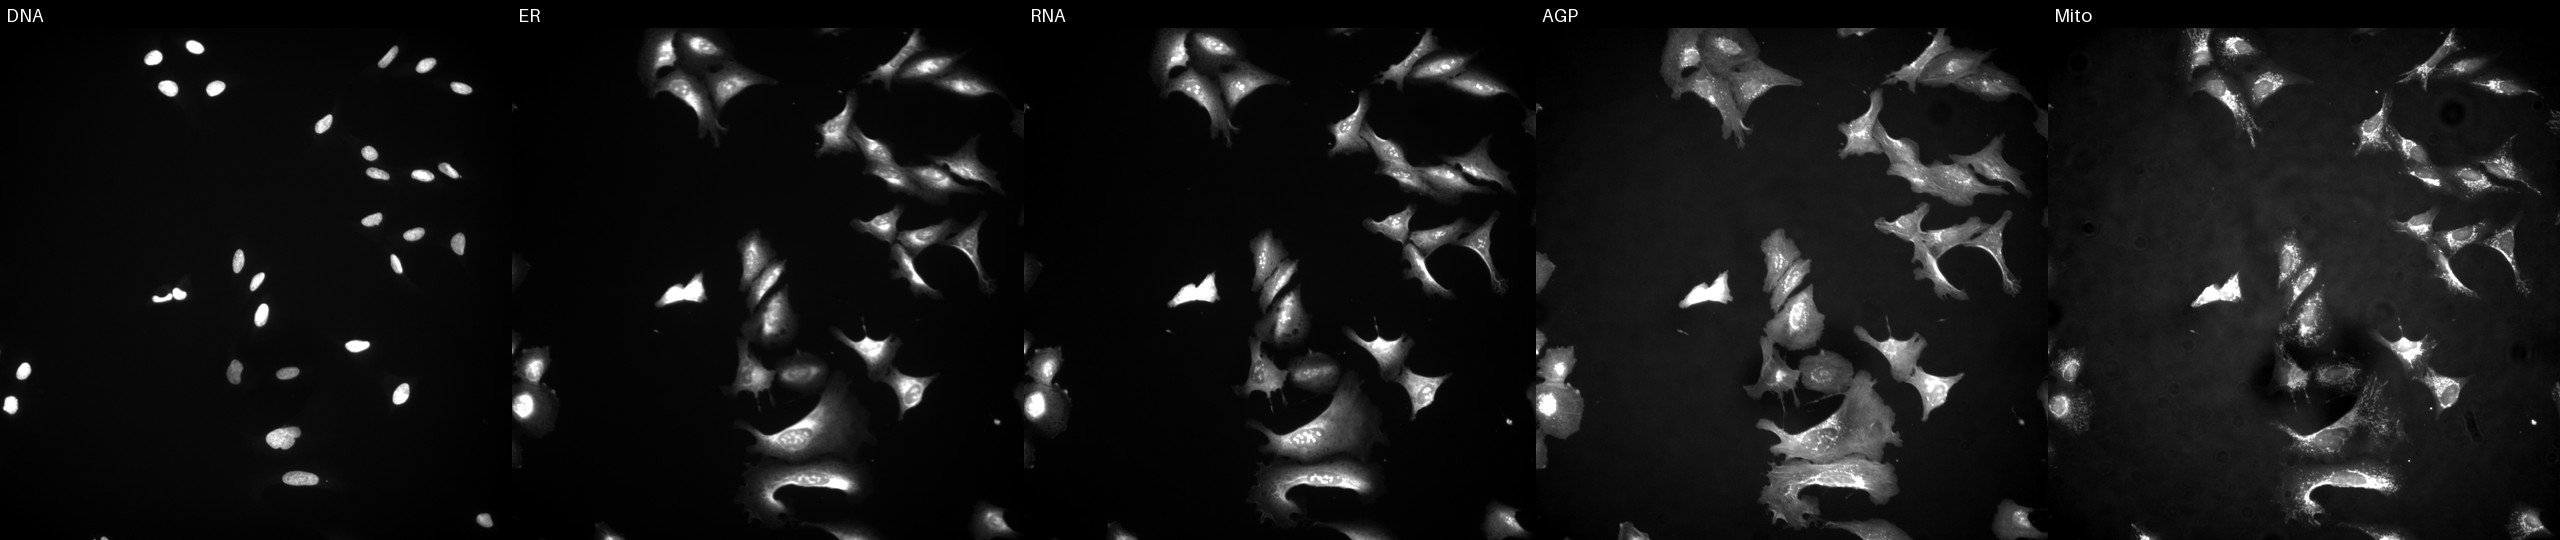
U2OS cells, Cell Painting assay, transduced with an ORF construct for PCDHGB1 (JUMP id JCP2022_908056). Channels (left→right): Hoechst 33342, concanavalin A, SYTO 14, phalloidin and WGA, MitoTracker. Each panel is percentile-stretched 16-bit fluorescence. Source 4, plate BR00124790, well G12.